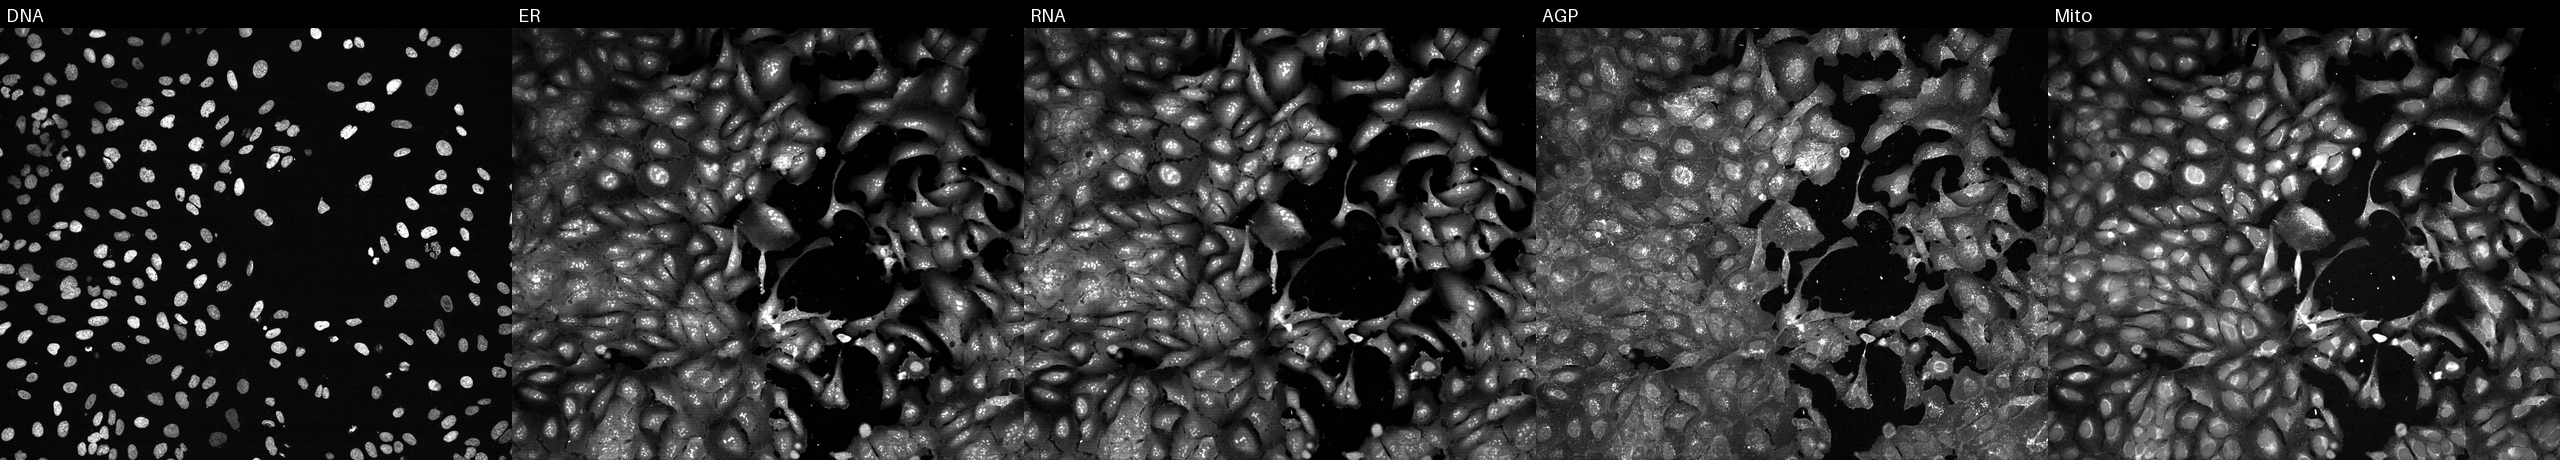
JUMP Cell Painting — CRISPR plate. U2OS cells with FKBP10 knocked out by CRISPR. Panels show, left to right, Hoechst 33342, concanavalin A, SYTO 14, phalloidin and WGA, MitoTracker.